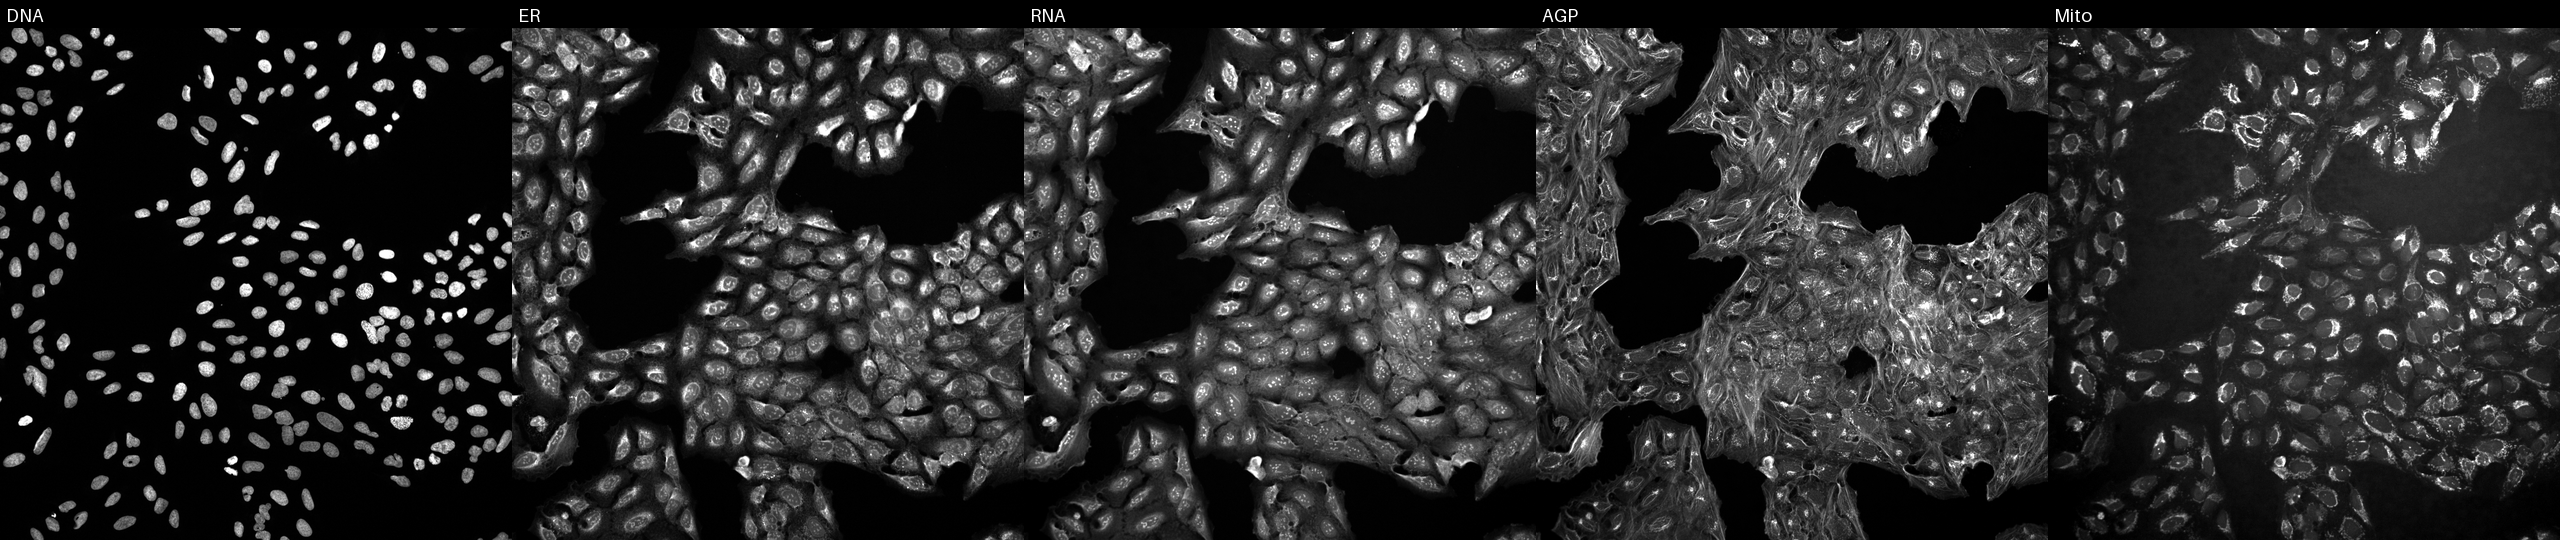
JUMP Cell Painting — COMPOUND plate. U2OS cells in an empty control well (no perturbation). Channels (left→right): DNA (nuclei); ER (endoplasmic reticulum); RNA (nucleoli and cytoplasmic RNA); AGP (actin cytoskeleton, Golgi, and plasma membrane); Mito (mitochondria).